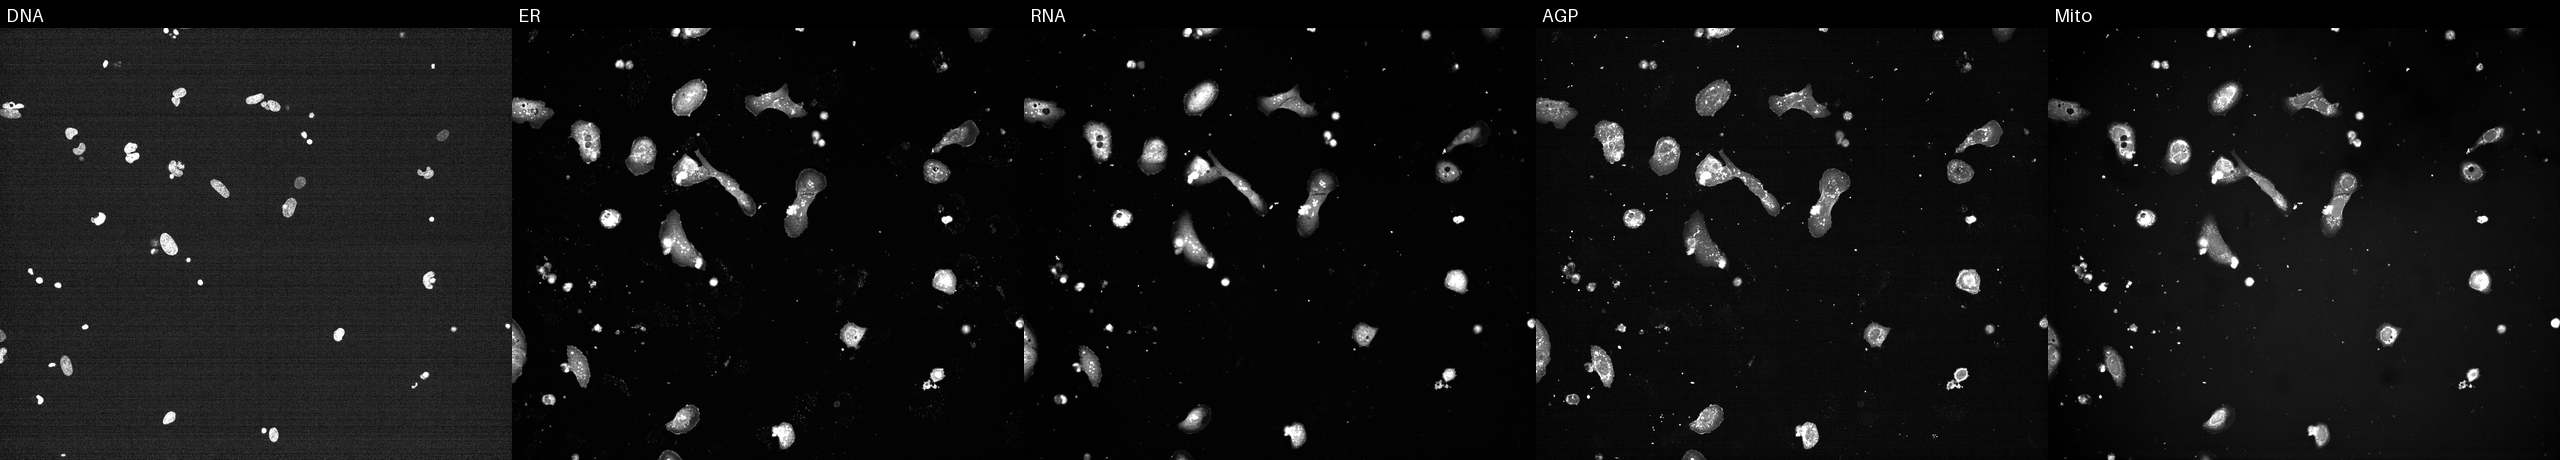
High-content fluorescence microscopy (Cell Painting). Cell line: U2OS. Perturbation: perturbed with a small-molecule compound (JUMP id JCP2022_013856). Panels show, left to right, DNA (nuclei); ER (endoplasmic reticulum); RNA (nucleoli and cytoplasmic RNA); AGP (actin cytoskeleton, Golgi, and plasma membrane); Mito (mitochondria). Source 7, plate CP1-SC1-25, well D14.